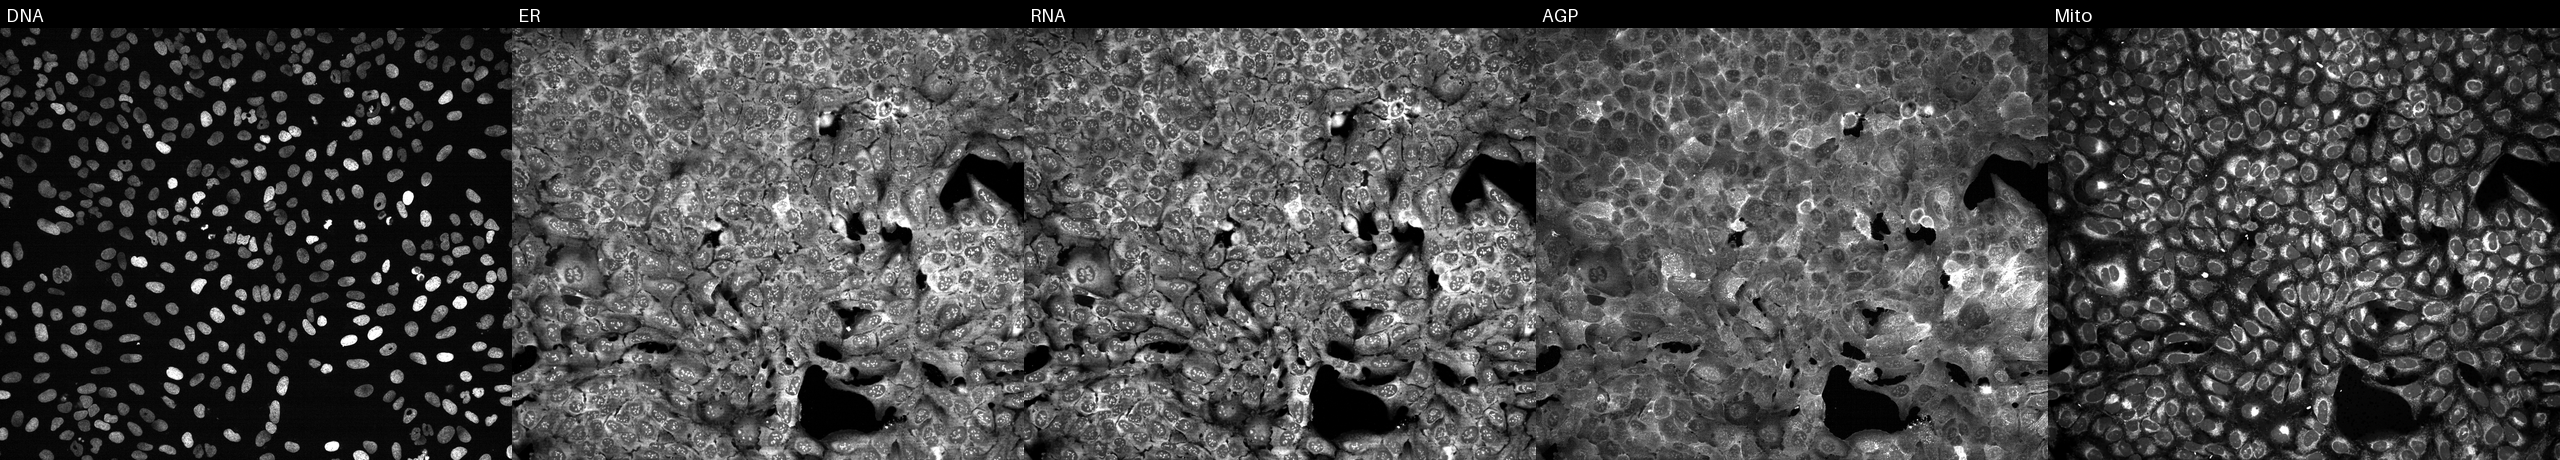
Five-channel Cell Painting image of U2OS cells with SMC1A knocked out by CRISPR (JUMP id JCP2022_806640). From left to right: DNA (nuclei); ER (endoplasmic reticulum); RNA (nucleoli and cytoplasmic RNA); AGP (actin cytoskeleton, Golgi, and plasma membrane); Mito (mitochondria). Source 13, plate CP-CC9-R2-01, well C12.